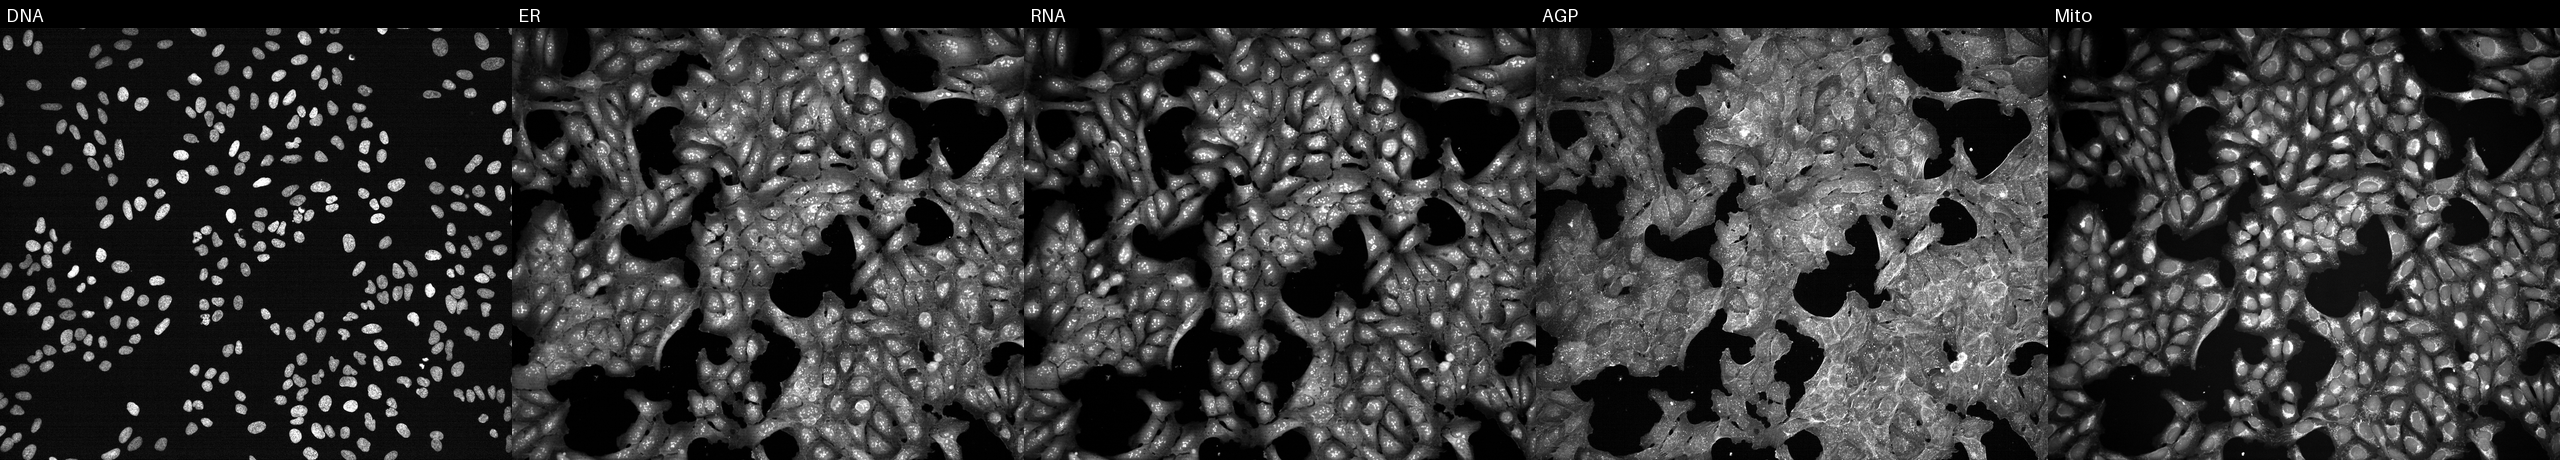
JUMP Cell Painting — TARGET2 plate. U2OS cells treated with DMSO vehicle only (negative control) (JUMP id JCP2022_033924). Channels (left→right): DNA (nuclei); ER (endoplasmic reticulum); RNA (nucleoli and cytoplasmic RNA); AGP (actin cytoskeleton, Golgi, and plasma membrane); Mito (mitochondria).